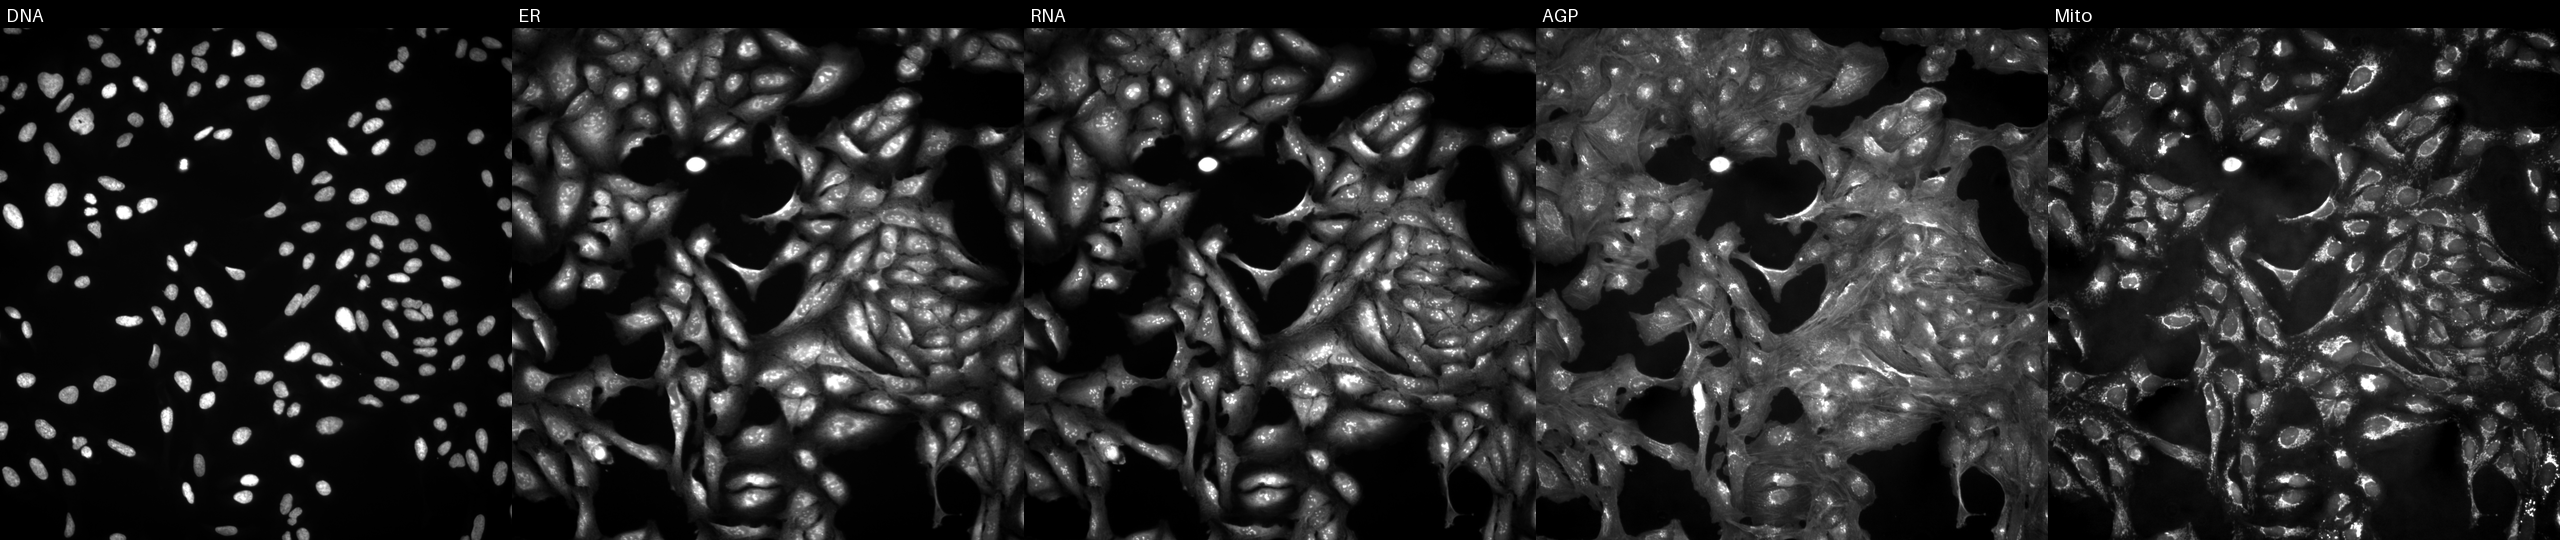
U2OS cells, Cell Painting assay, untreated (empty-well control). From left to right: DNA, ER, RNA, AGP, and Mito. Each panel is percentile-stretched 16-bit fluorescence. Source 4, plate BR00123946, well J14.